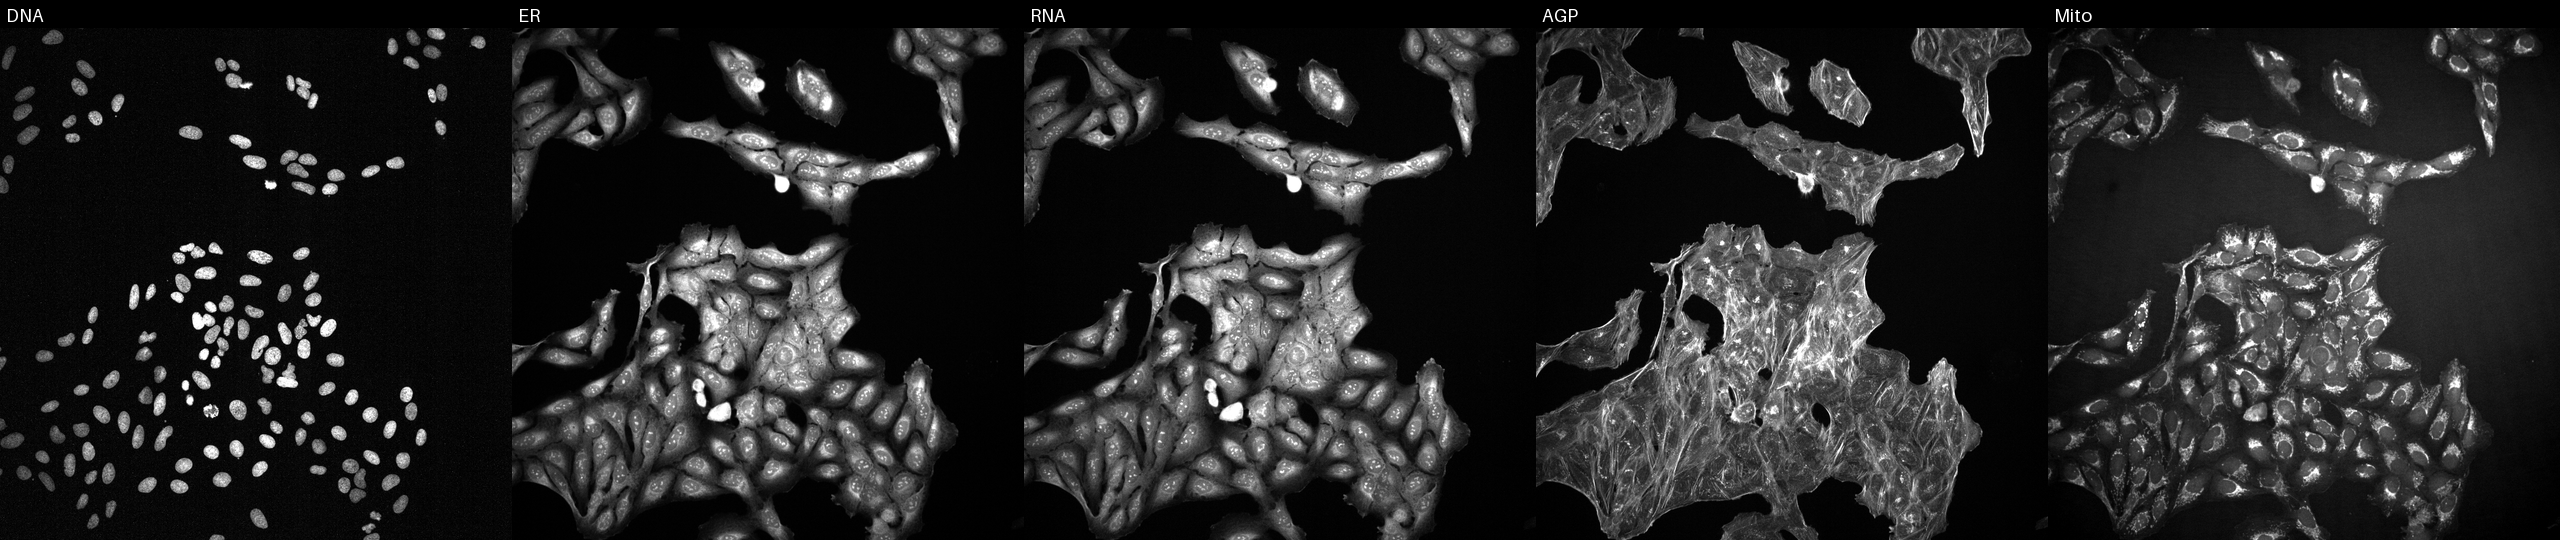
This image strip shows the five Cell Painting channels for a single field of U2OS cells treated with a small-molecule compound (InChIKey QNQZWEGMKJBHEM-UHFFFAOYSA-N) (JUMP id JCP2022_074697). The five panels, left to right, show DNA (nuclei); ER (endoplasmic reticulum); RNA (nucleoli and cytoplasmic RNA); AGP (actin cytoskeleton, Golgi, and plasma membrane); Mito (mitochondria).